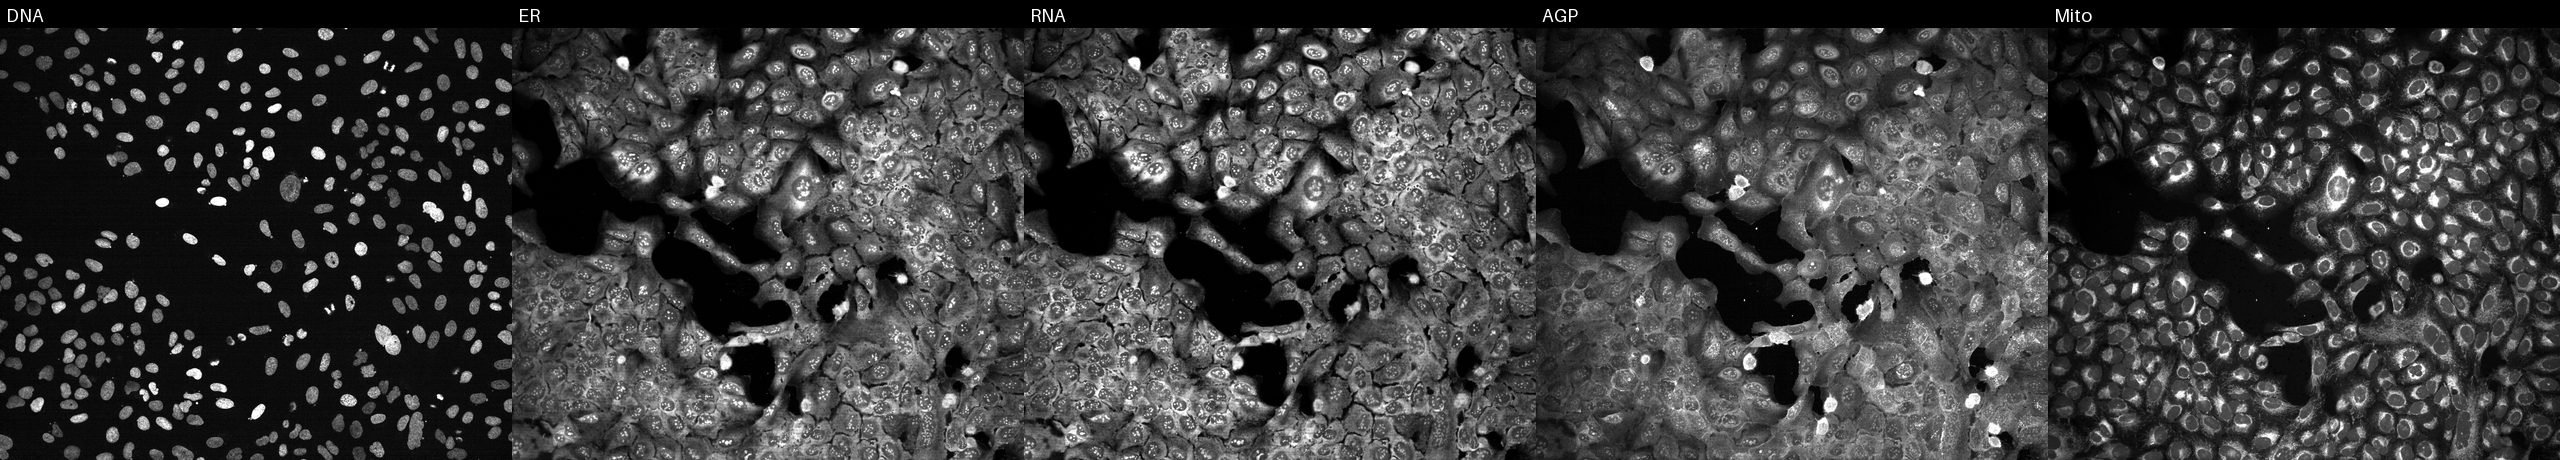
Channels (left→right): Hoechst 33342, concanavalin A, SYTO 14, phalloidin and WGA, MitoTracker. U2OS osteosarcoma cells with IL6R knocked out by CRISPR (JUMP id JCP2022_803403). Cell Painting assay, JUMP-CP dataset.